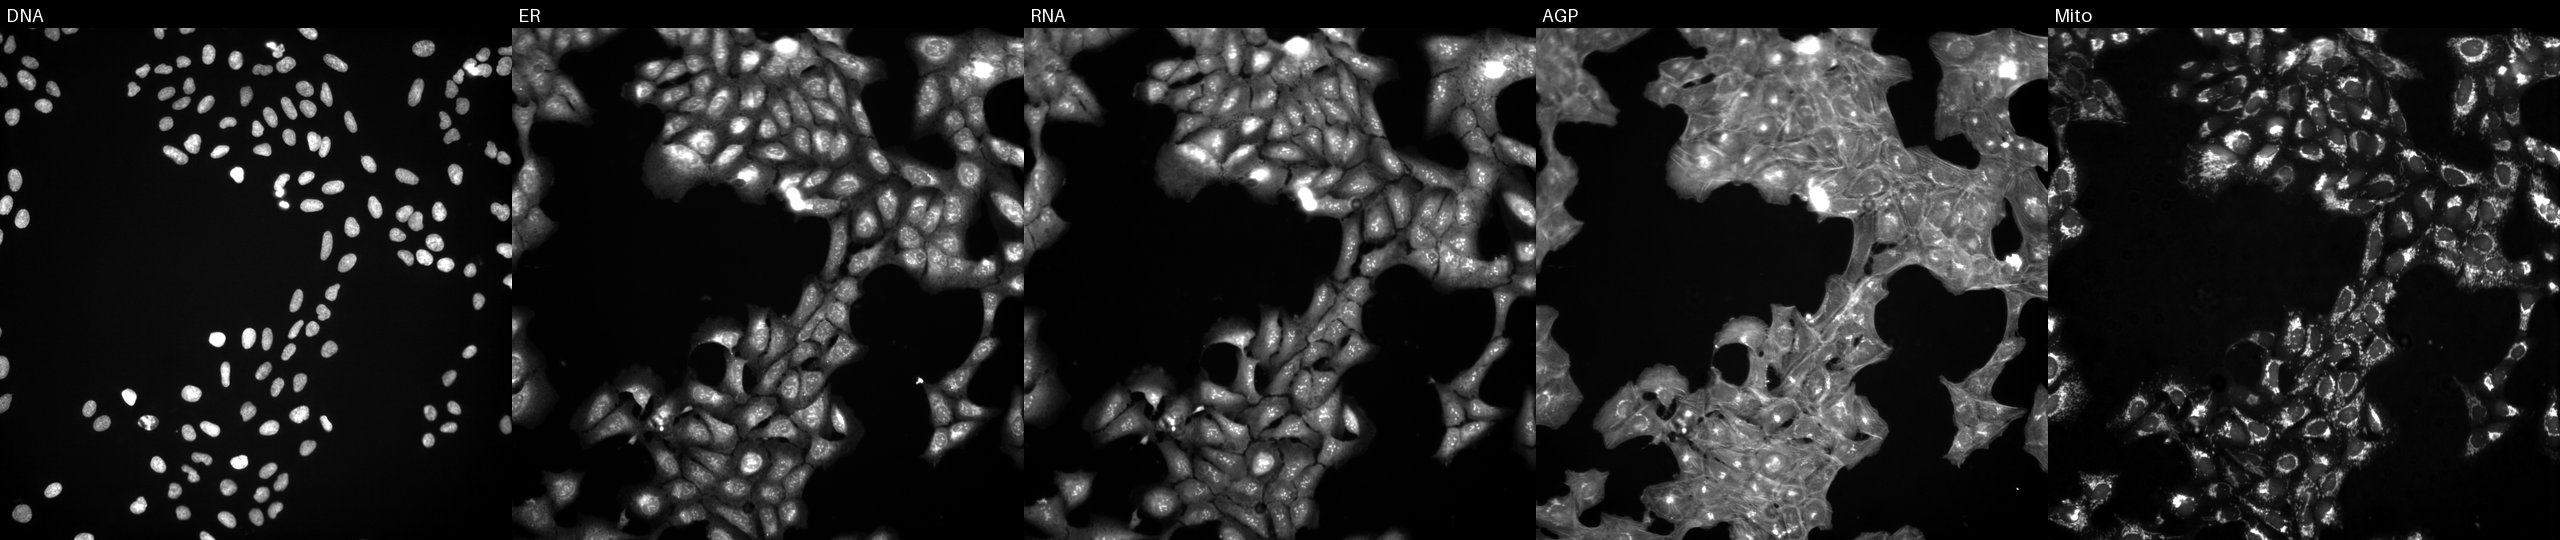
JUMP Cell Painting — TARGET2 plate. U2OS cells treated with a small-molecule compound. Panels show, left to right, Hoechst 33342, concanavalin A, SYTO 14, phalloidin and WGA, MitoTracker. Source 3, plate JCPQC051, well C05.